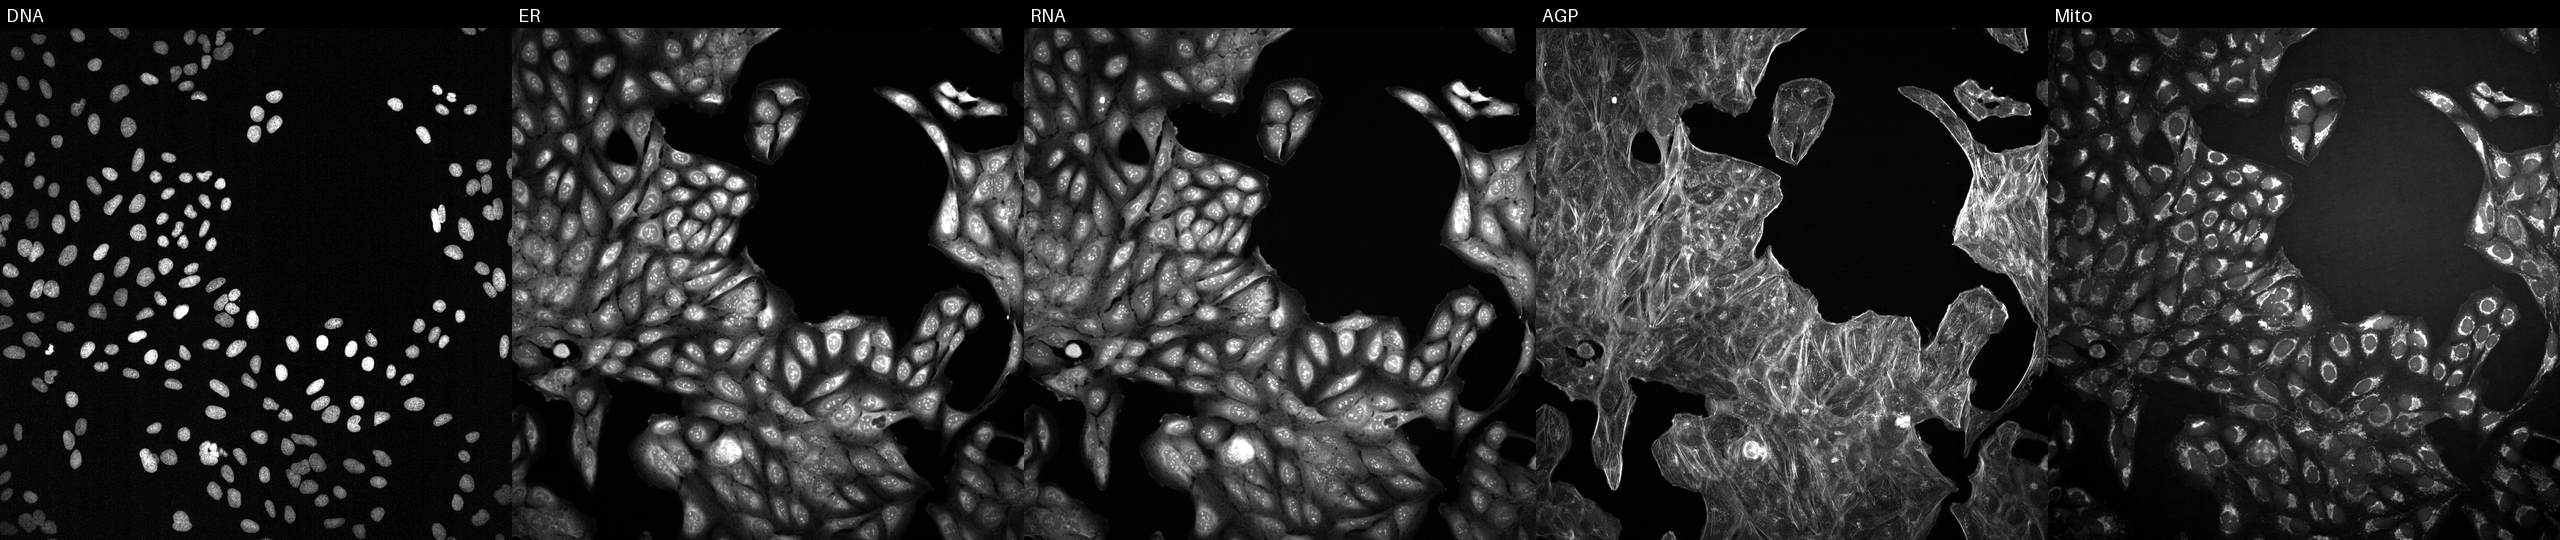
U2OS cells, Cell Painting assay, treated with a small-molecule compound (InChIKey XSDQTOBWRPYKKA-UHFFFAOYSA-N) (JUMP id JCP2022_105696). Channels (left→right): DNA, ER, RNA, AGP, and Mito. Each panel is percentile-stretched 16-bit fluorescence.